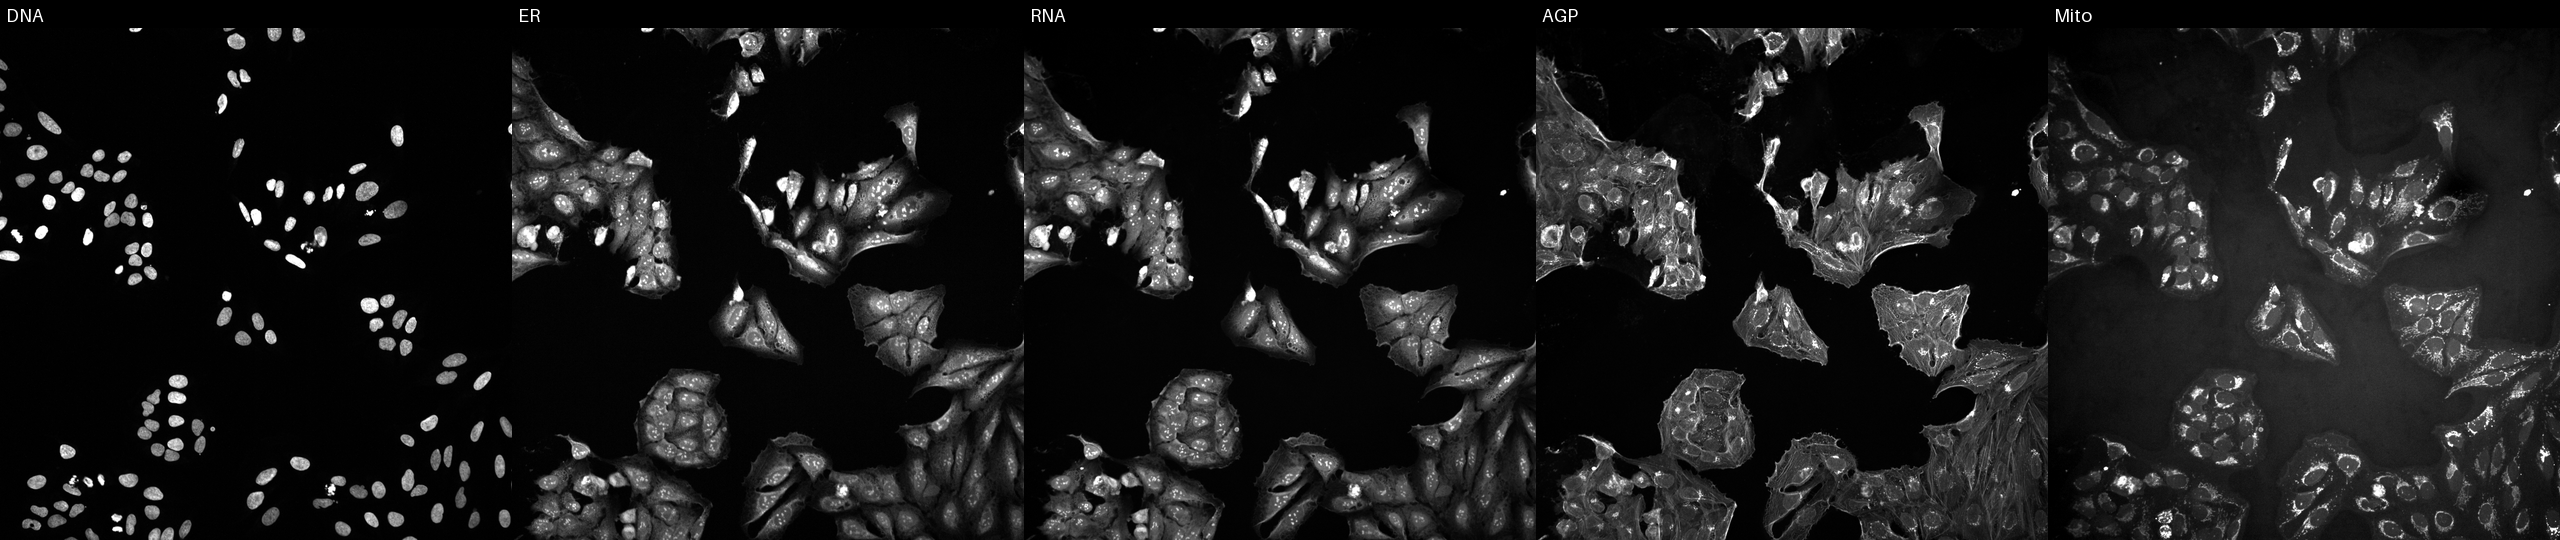
U2OS cells, Cell Painting assay, perturbed with a small-molecule compound (InChIKey MSBCRWMJOBIJPQ-UHFFFAOYSA-N) (JUMP id JCP2022_056163). Panels show, left to right, Hoechst 33342, concanavalin A, SYTO 14, phalloidin and WGA, MitoTracker. Each panel is percentile-stretched 16-bit fluorescence.